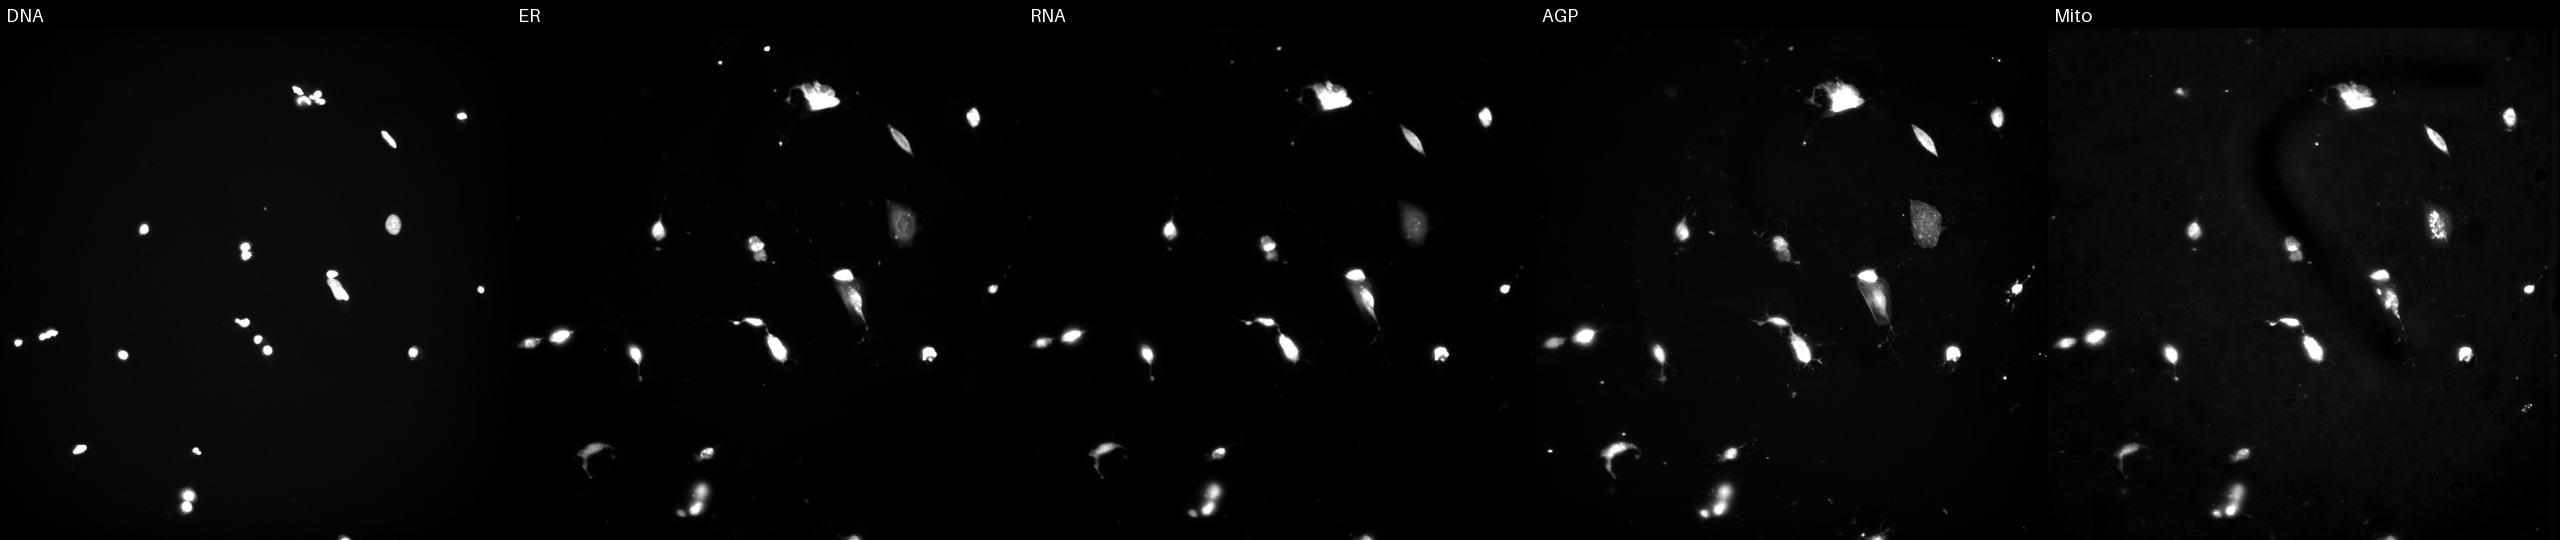
JUMP Cell Painting — TARGET2 plate. U2OS cells exposed to a small-molecule compound. From left to right: Hoechst 33342, concanavalin A, SYTO 14, phalloidin and WGA, MitoTracker.